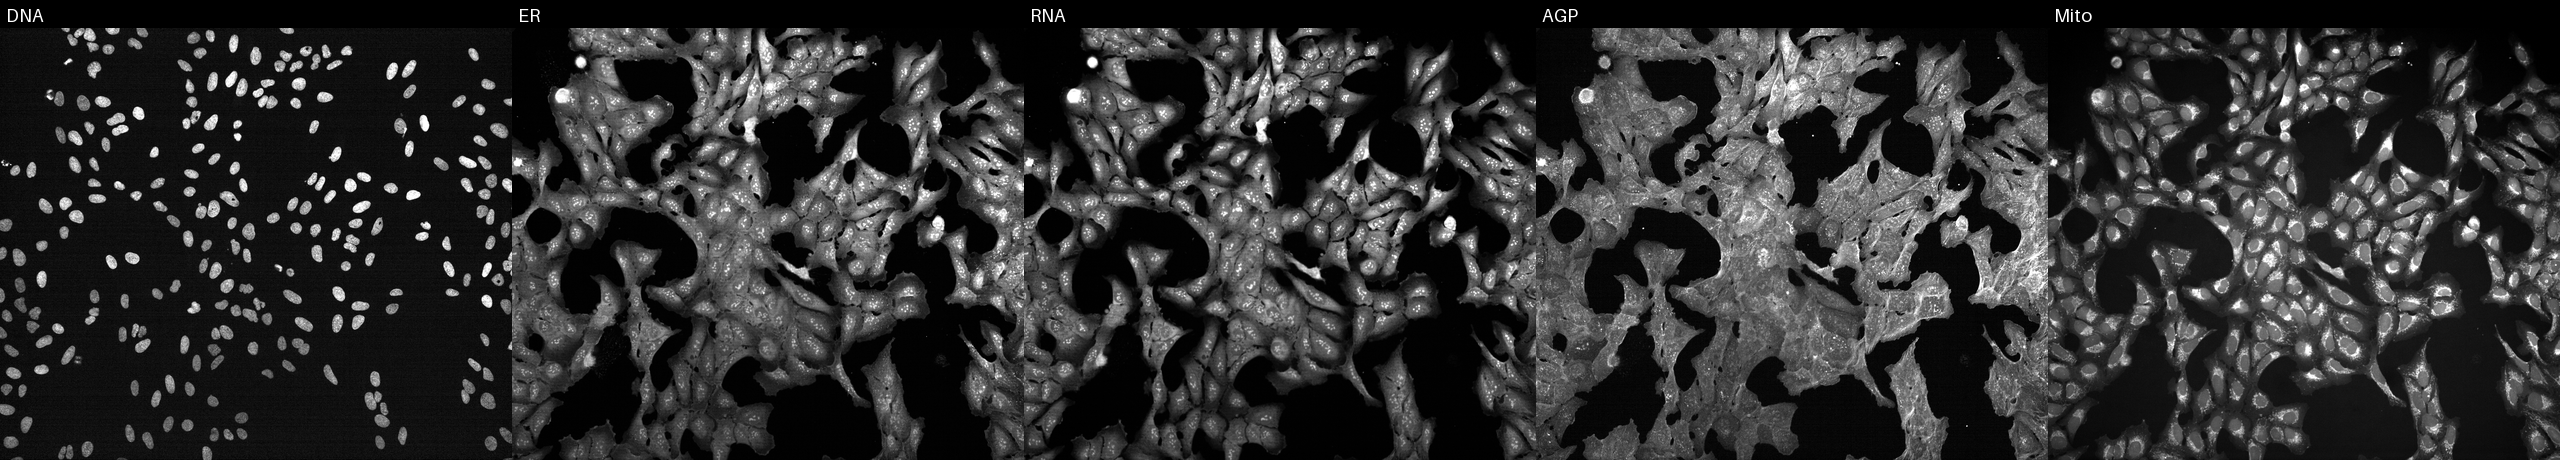
JUMP Cell Painting — TARGET2 plate. U2OS cells treated with a small-molecule compound. The five panels, left to right, show Hoechst 33342, concanavalin A, SYTO 14, phalloidin and WGA, MitoTracker. Source 7, plate CP3-SC1-25, well N05.